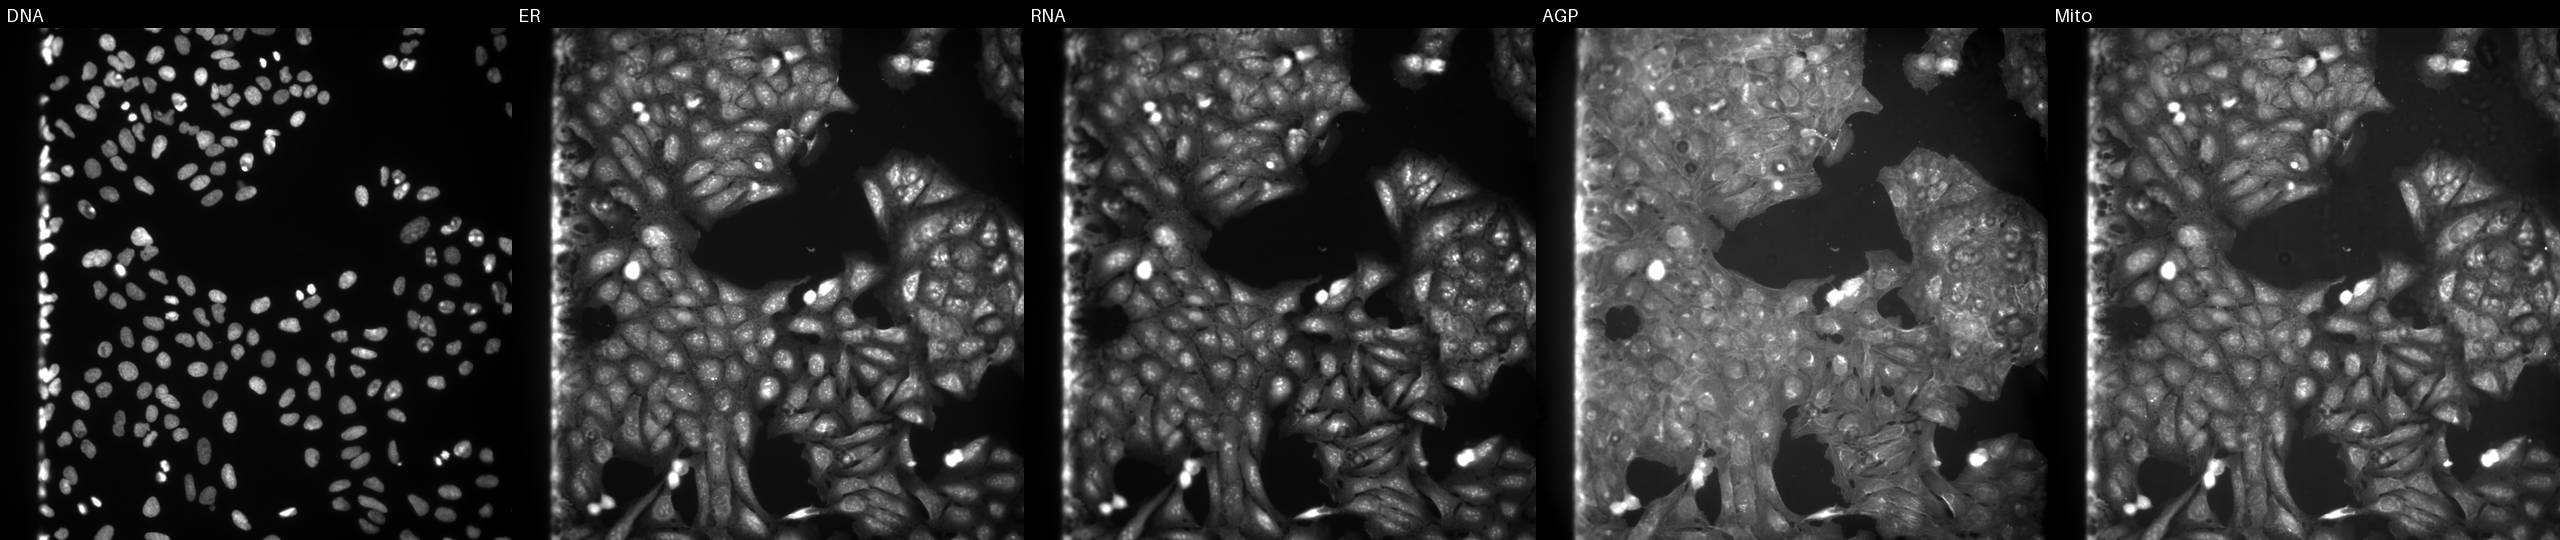
U2OS cells, Cell Painting assay, exposed to a small-molecule compound (InChIKey YWGLXXUNDUYRRT-UHFFFAOYSA-N) [SMILES: CN(CCCC(=O)N=c1[nH]ccs1)S(=O)(=O)c1ccc(Cl)cc1] (JUMP id JCP2022_111266). Panels show, left to right, Hoechst 33342, concanavalin A, SYTO 14, phalloidin and WGA, MitoTracker. Each panel is percentile-stretched 16-bit fluorescence. Source 9, plate GR00003382, well D04.